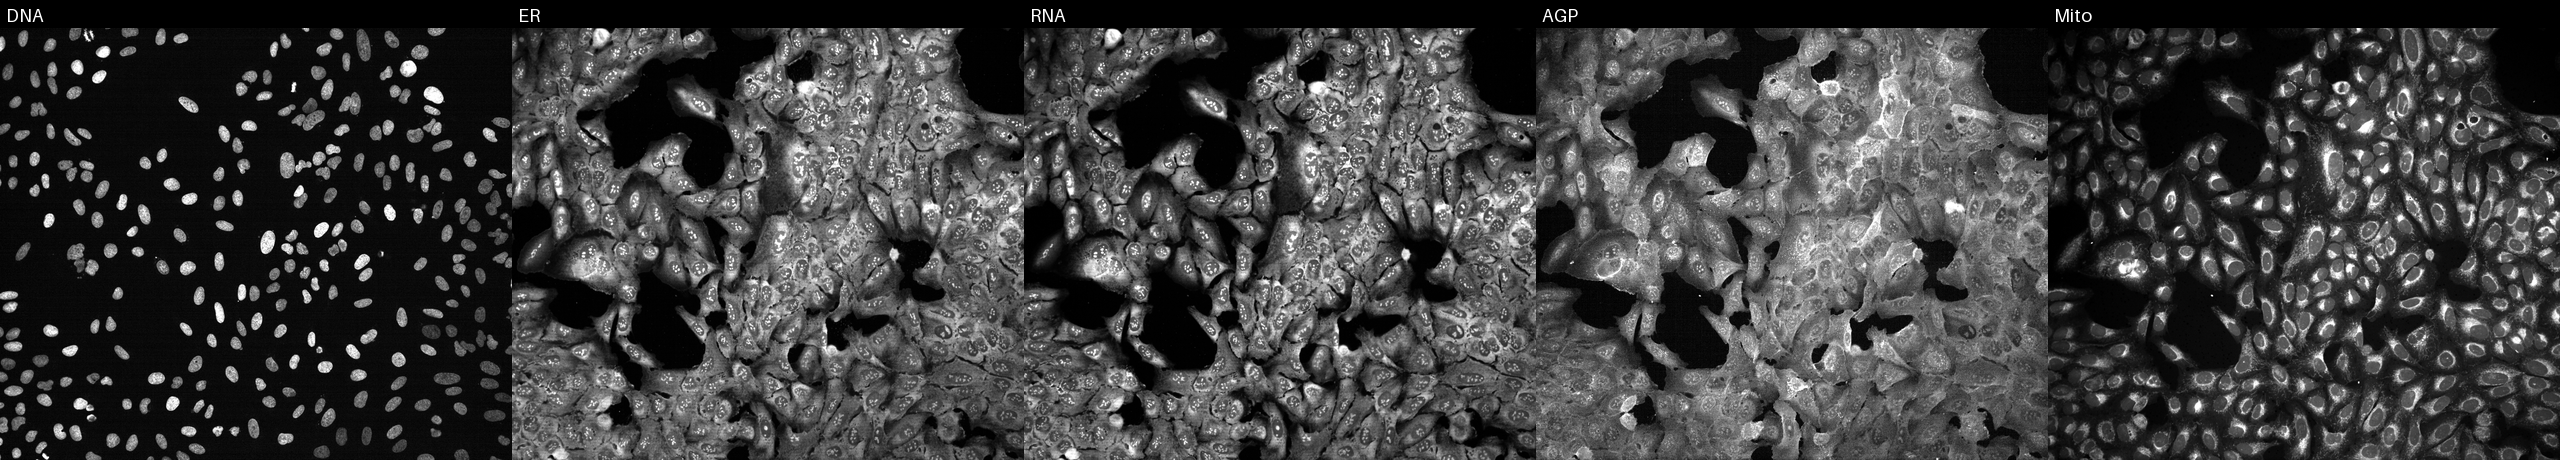
High-content fluorescence microscopy (Cell Painting). Cell line: U2OS. Perturbation: CRISPR-edited to disrupt HLA-C (JUMP id JCP2022_803122). The five panels, left to right, show DNA, ER, RNA, AGP, and Mito.